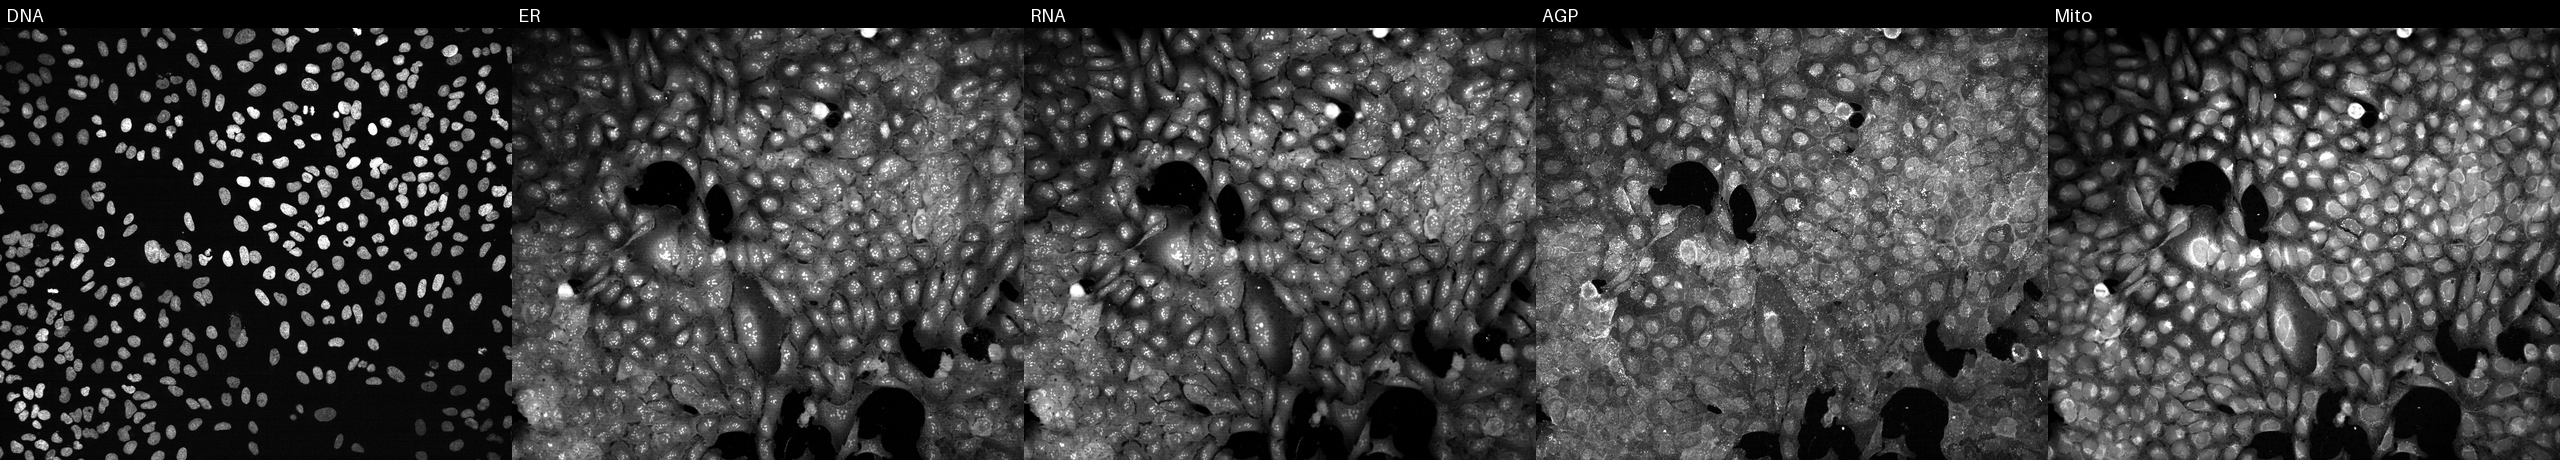
Five-channel Cell Painting image of U2OS cells CRISPR-edited to disrupt ATP13A4 (JUMP id JCP2022_800698). Panels show, left to right, DNA (nuclei); ER (endoplasmic reticulum); RNA (nucleoli and cytoplasmic RNA); AGP (actin cytoskeleton, Golgi, and plasma membrane); Mito (mitochondria).